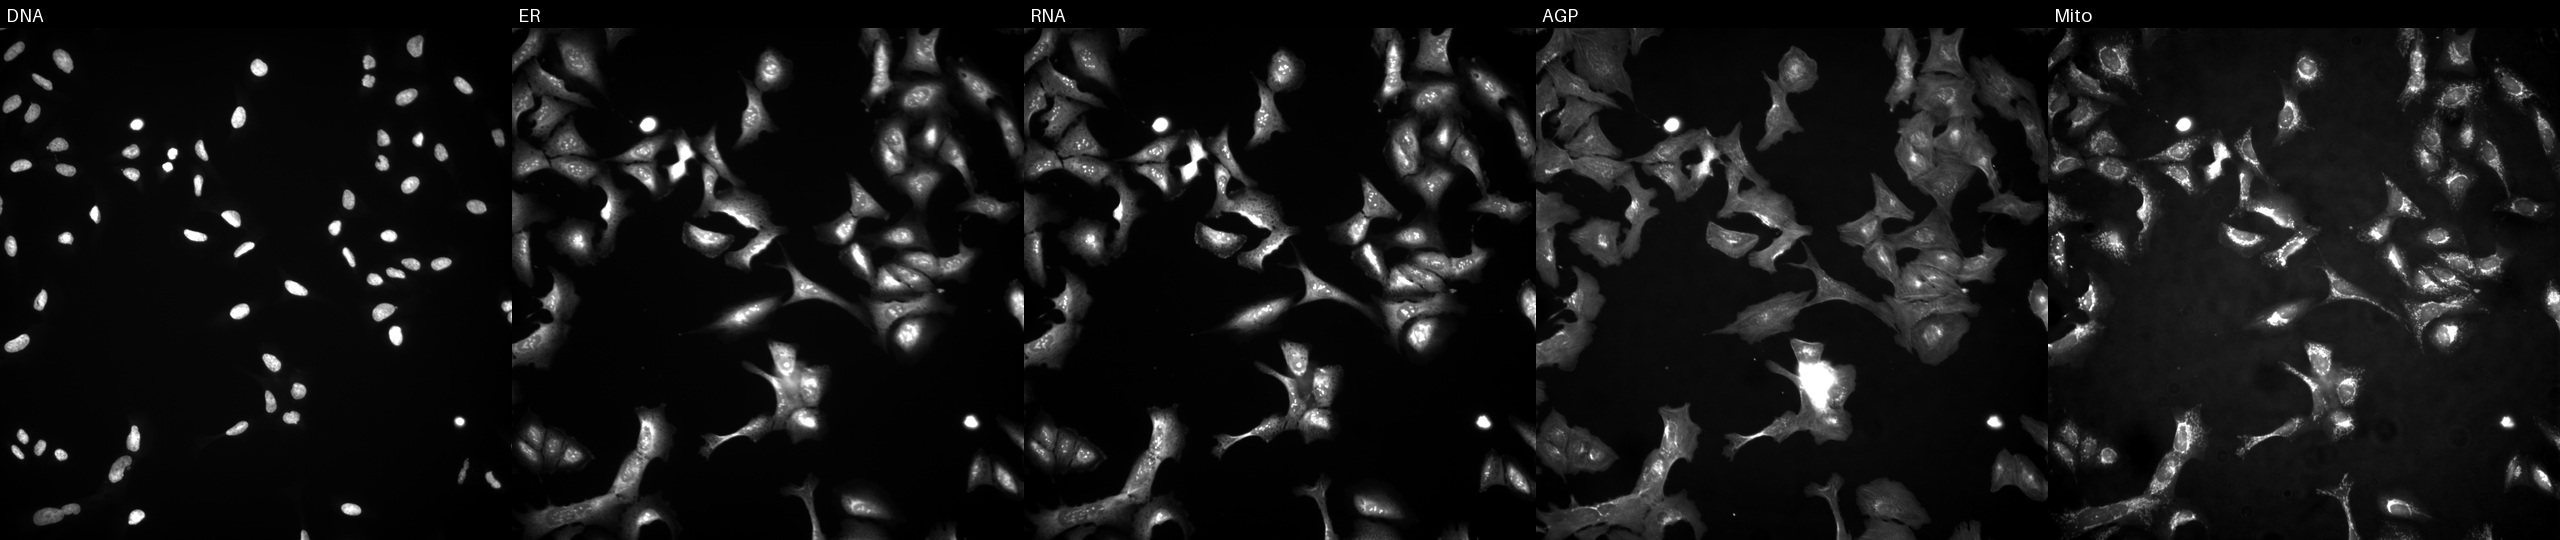
From left to right: DNA, ER, RNA, AGP, and Mito. U2OS osteosarcoma cells transduced with an ORF construct for AP2B1 (JUMP id JCP2022_905409). Cell Painting assay, JUMP-CP dataset.